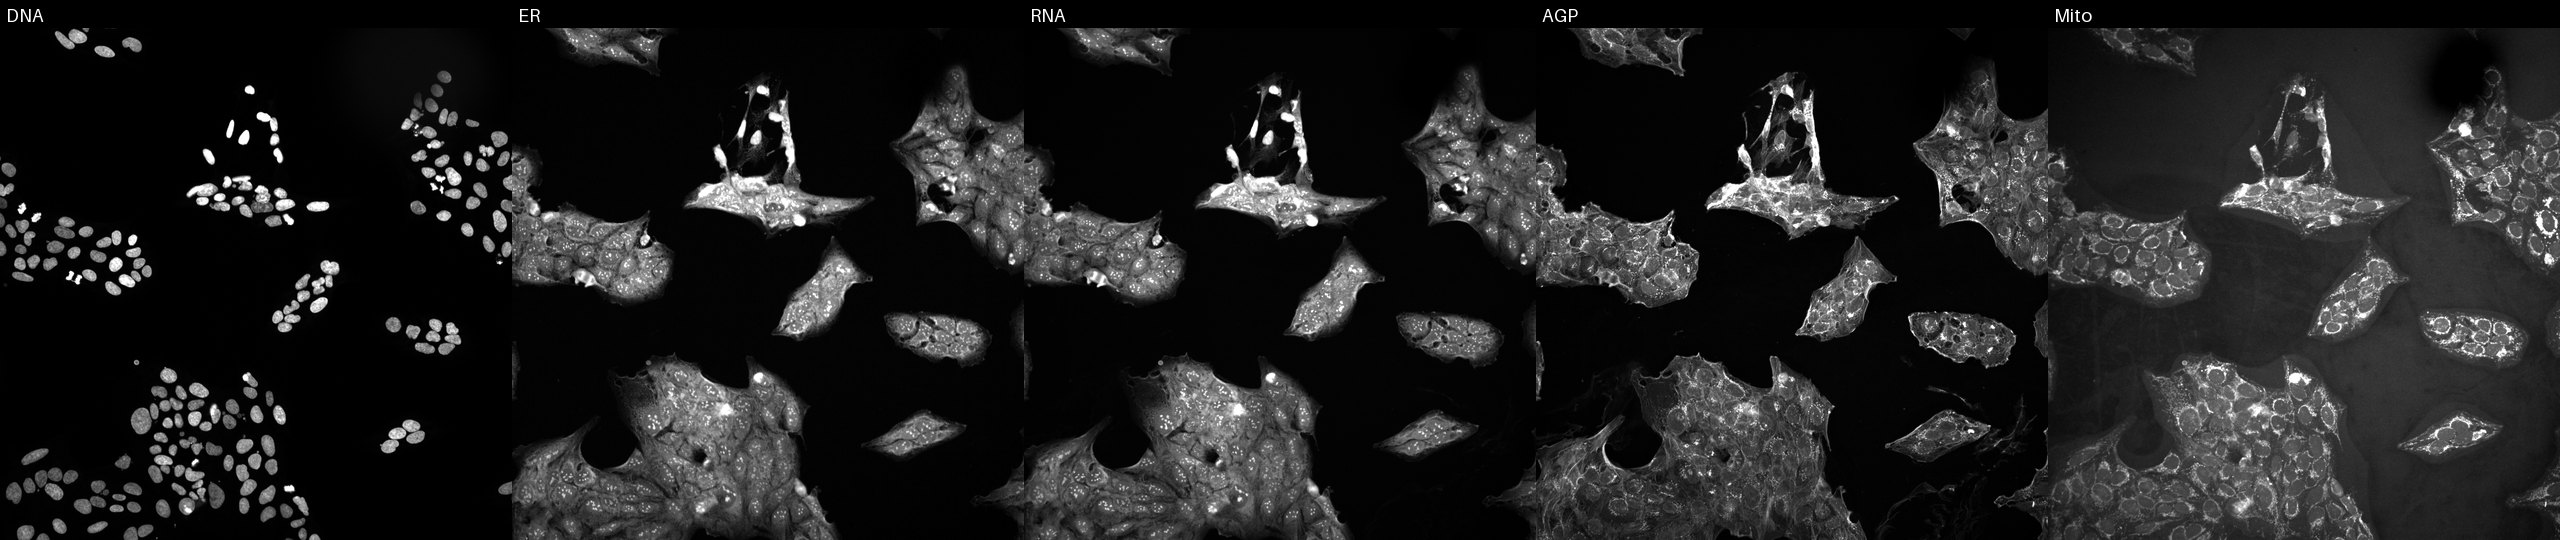
The five panels, left to right, show DNA, ER, RNA, AGP, and Mito. U2OS osteosarcoma cells treated with LY2109761 (positive-control compound) (JUMP id JCP2022_035095). Cell Painting assay, JUMP-CP dataset. Source 10, plate Dest210531-152149, well A24.